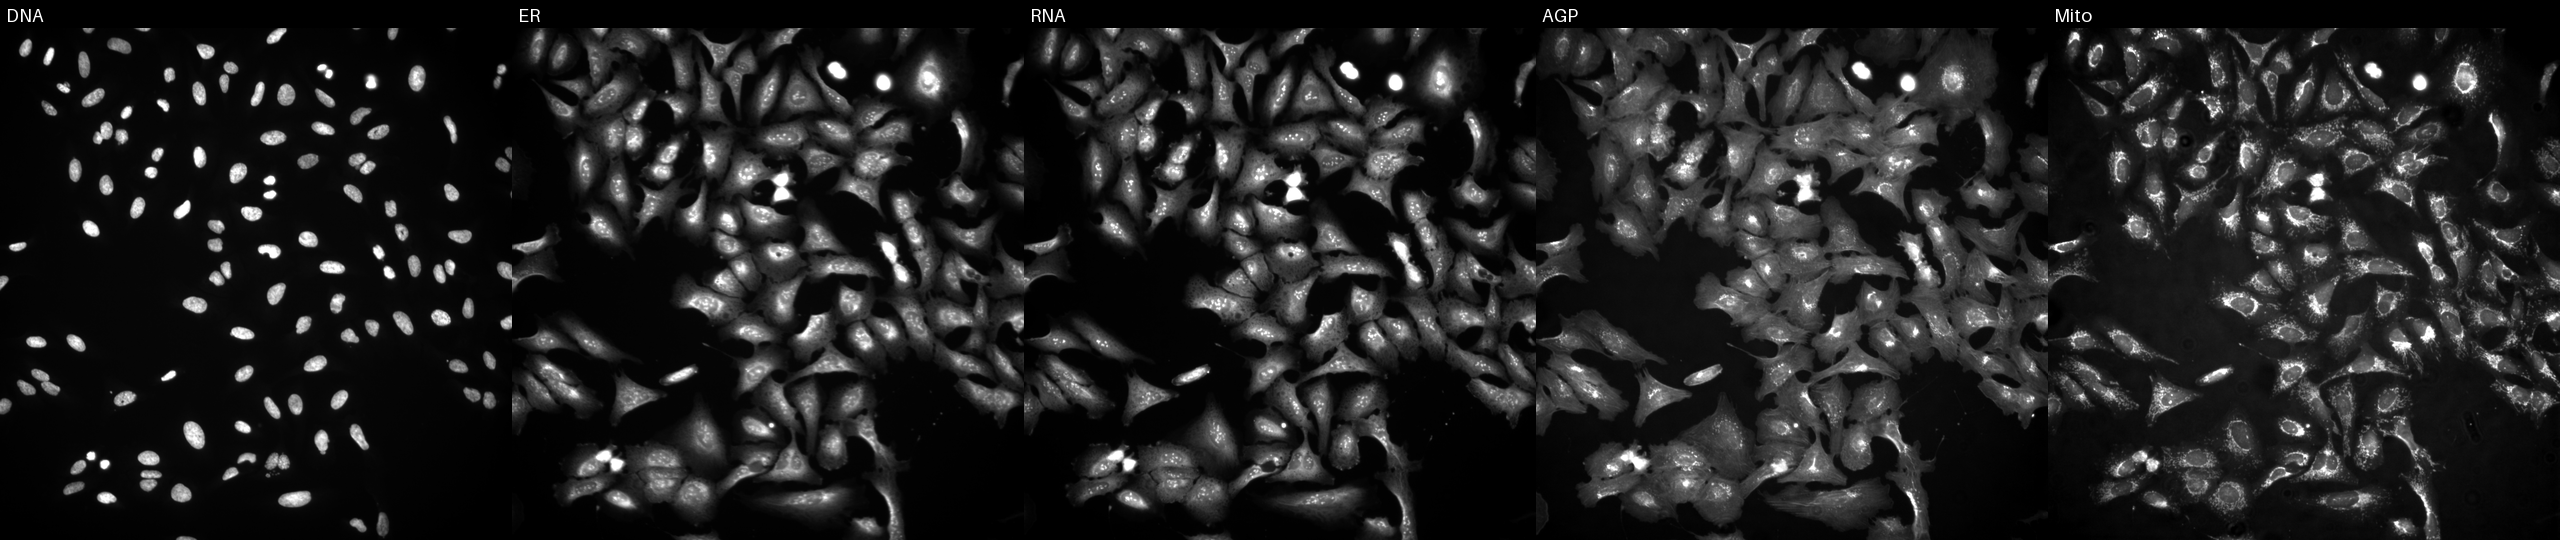
This image strip shows the five Cell Painting channels for a single field of U2OS cells with CPEB1 overexpressed (ORF) (JUMP id JCP2022_908273). From left to right: Hoechst 33342, concanavalin A, SYTO 14, phalloidin and WGA, MitoTracker.